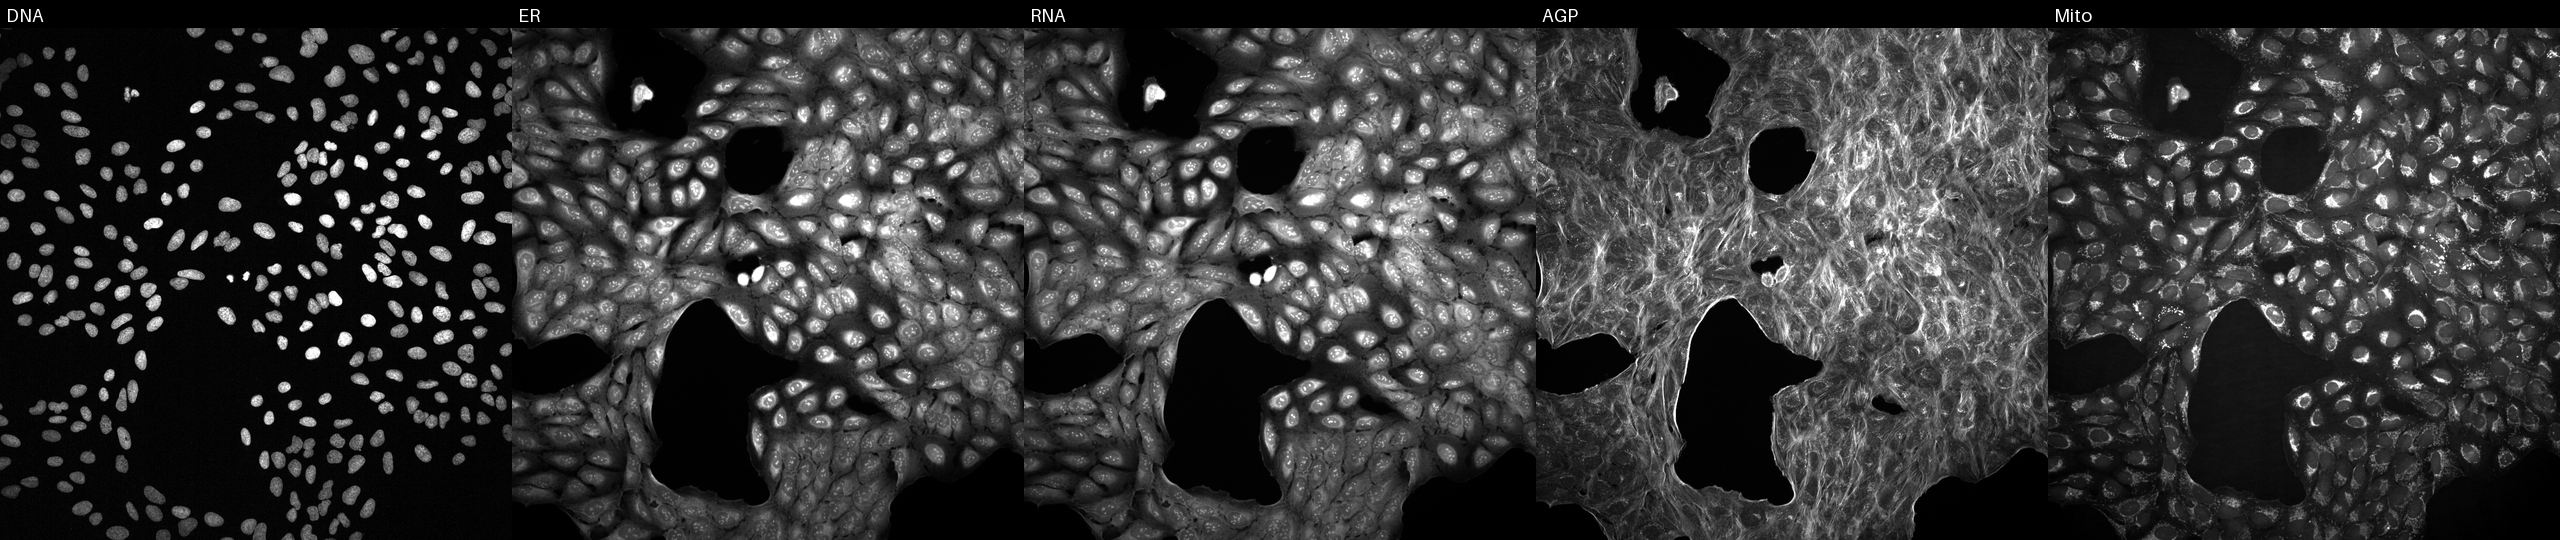
U2OS cells, Cell Painting assay, with an unidentified perturbation (not annotated in JUMP metadata). Channels (left→right): DNA (nuclei); ER (endoplasmic reticulum); RNA (nucleoli and cytoplasmic RNA); AGP (actin cytoskeleton, Golgi, and plasma membrane); Mito (mitochondria). Each panel is percentile-stretched 16-bit fluorescence.